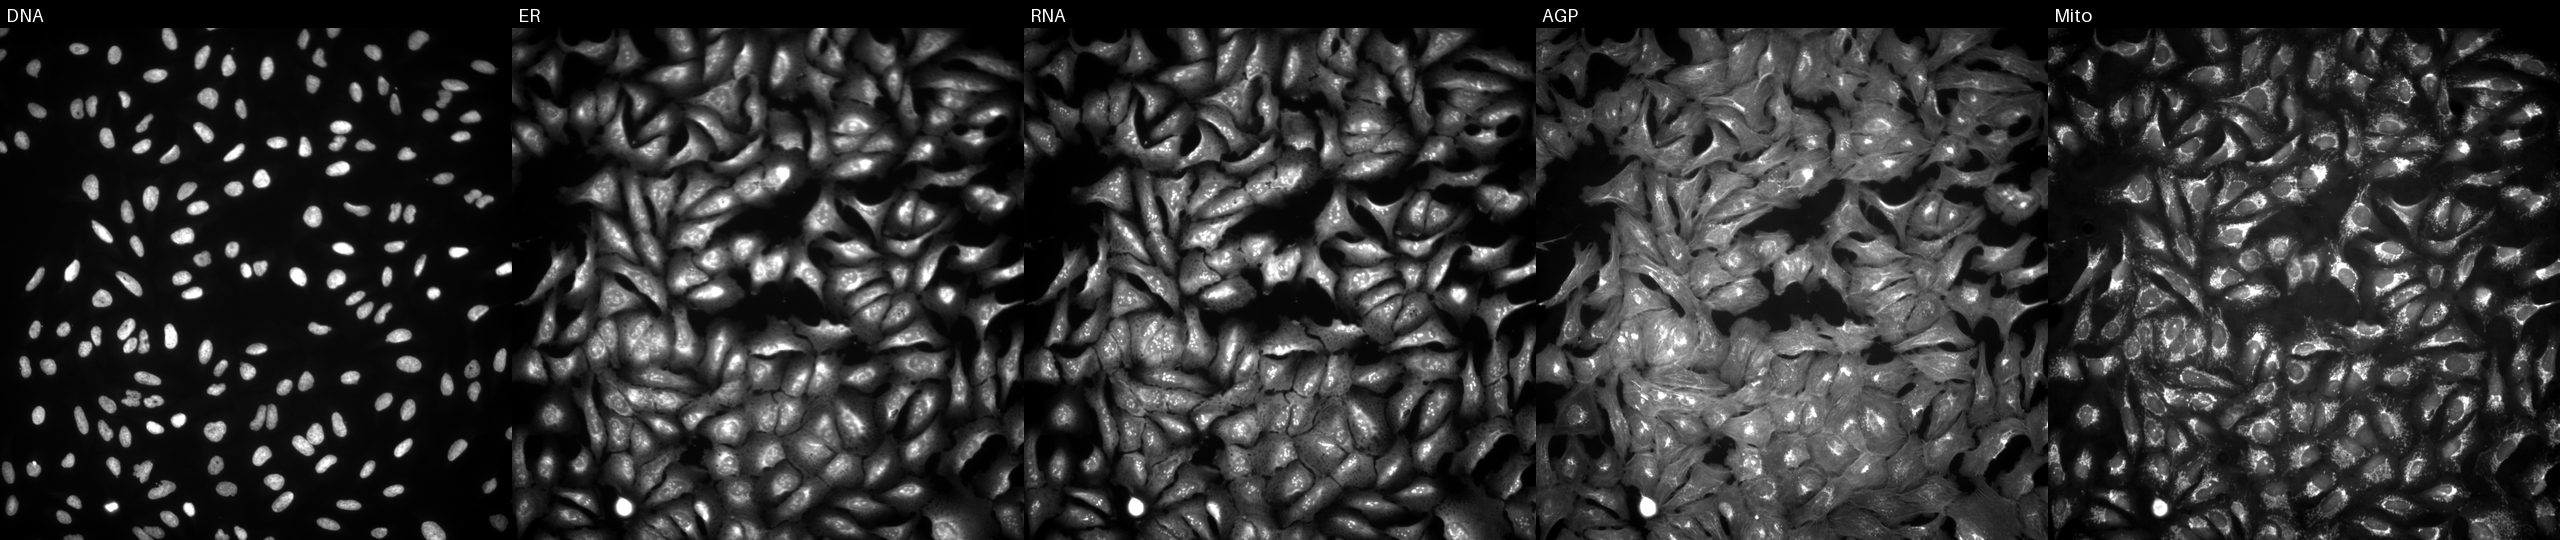
The five panels, left to right, show DNA (nuclei); ER (endoplasmic reticulum); RNA (nucleoli and cytoplasmic RNA); AGP (actin cytoskeleton, Golgi, and plasma membrane); Mito (mitochondria). U2OS osteosarcoma cells overexpressing AFG3L1P via ORF transduction (JUMP id JCP2022_909516). Cell Painting assay, JUMP-CP dataset.